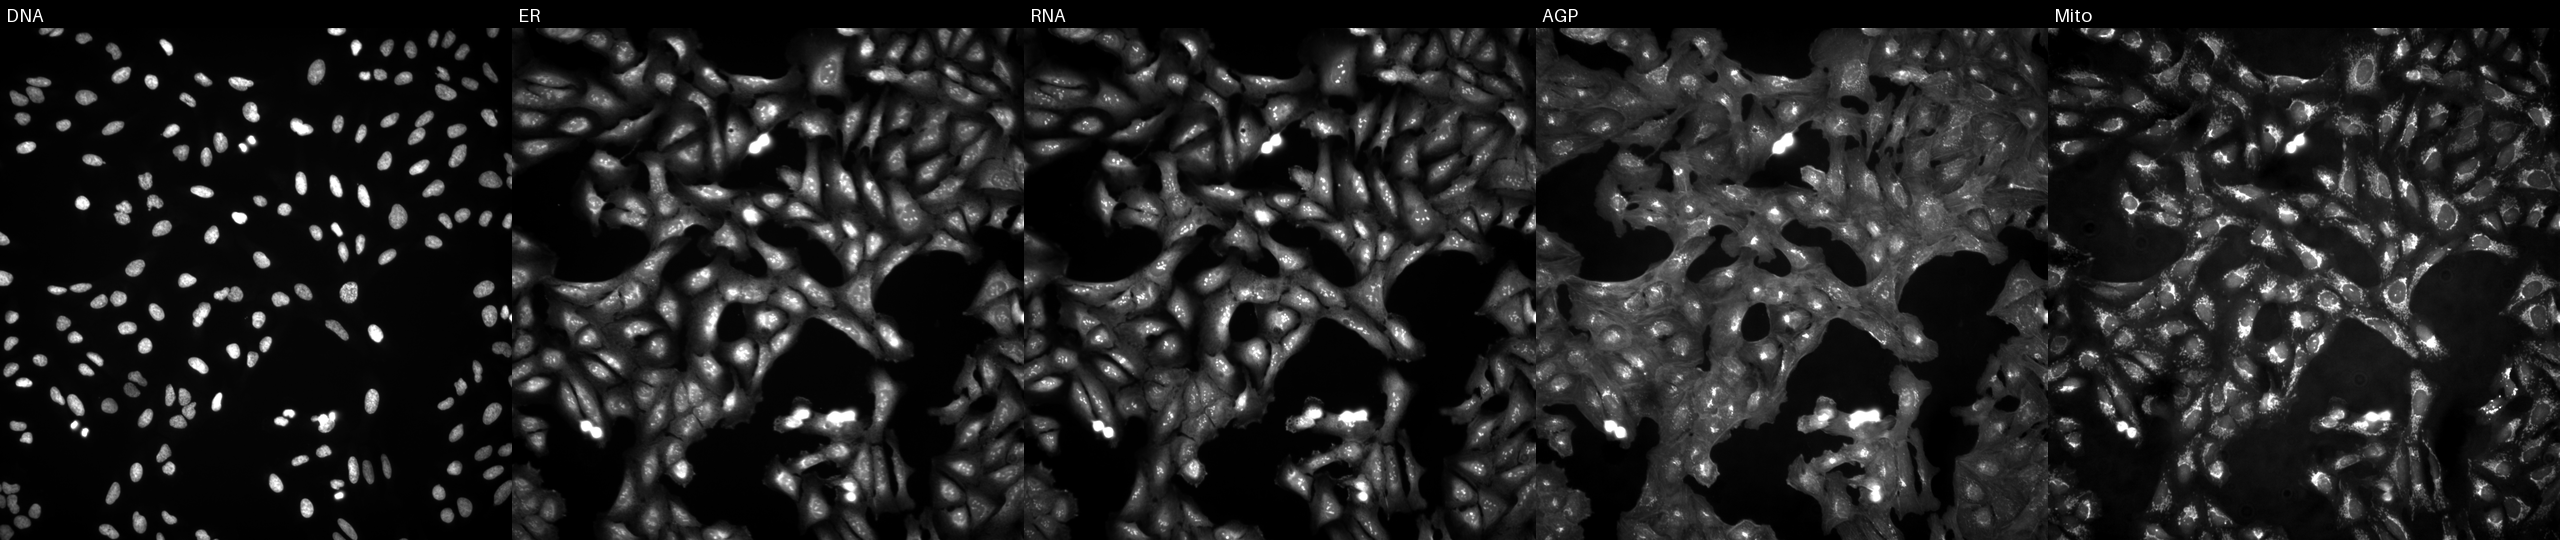
This image strip shows the five Cell Painting channels for a single field of U2OS cells untreated (empty-well control). Channels (left→right): DNA (nuclei); ER (endoplasmic reticulum); RNA (nucleoli and cytoplasmic RNA); AGP (actin cytoskeleton, Golgi, and plasma membrane); Mito (mitochondria). Source 4, plate BR00123946, well J13.